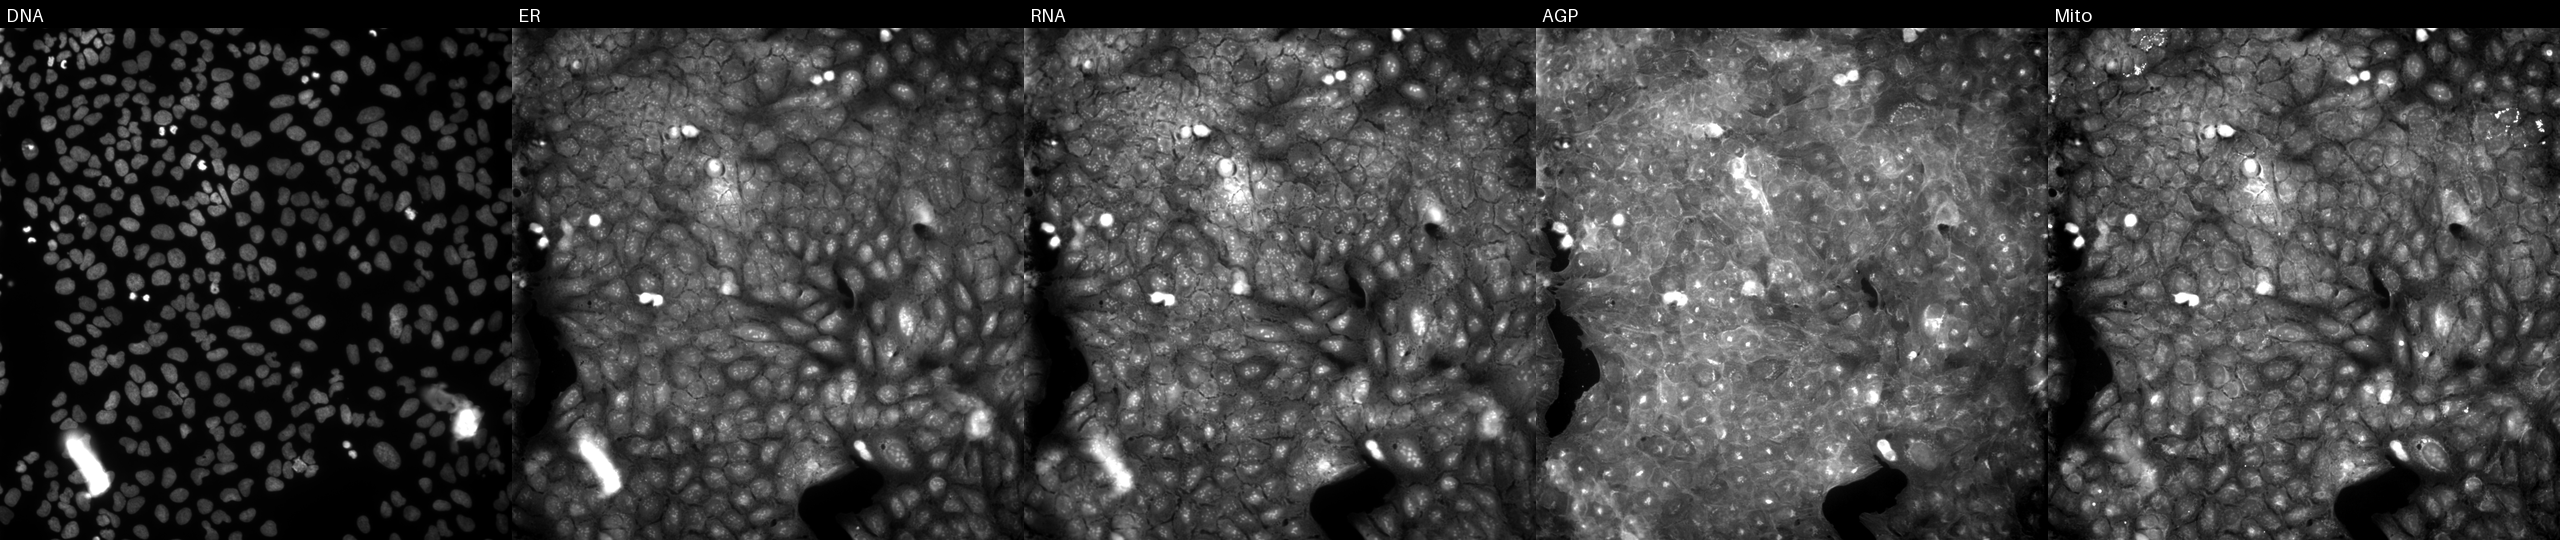
JUMP Cell Painting — COMPOUND plate. U2OS cells treated with a small-molecule compound (InChIKey DODOJPOJYPUJMW-UHFFFAOYSA-N). Channels (left→right): DNA (nuclei); ER (endoplasmic reticulum); RNA (nucleoli and cytoplasmic RNA); AGP (actin cytoskeleton, Golgi, and plasma membrane); Mito (mitochondria). Source 9, plate GR00003381, well M19.